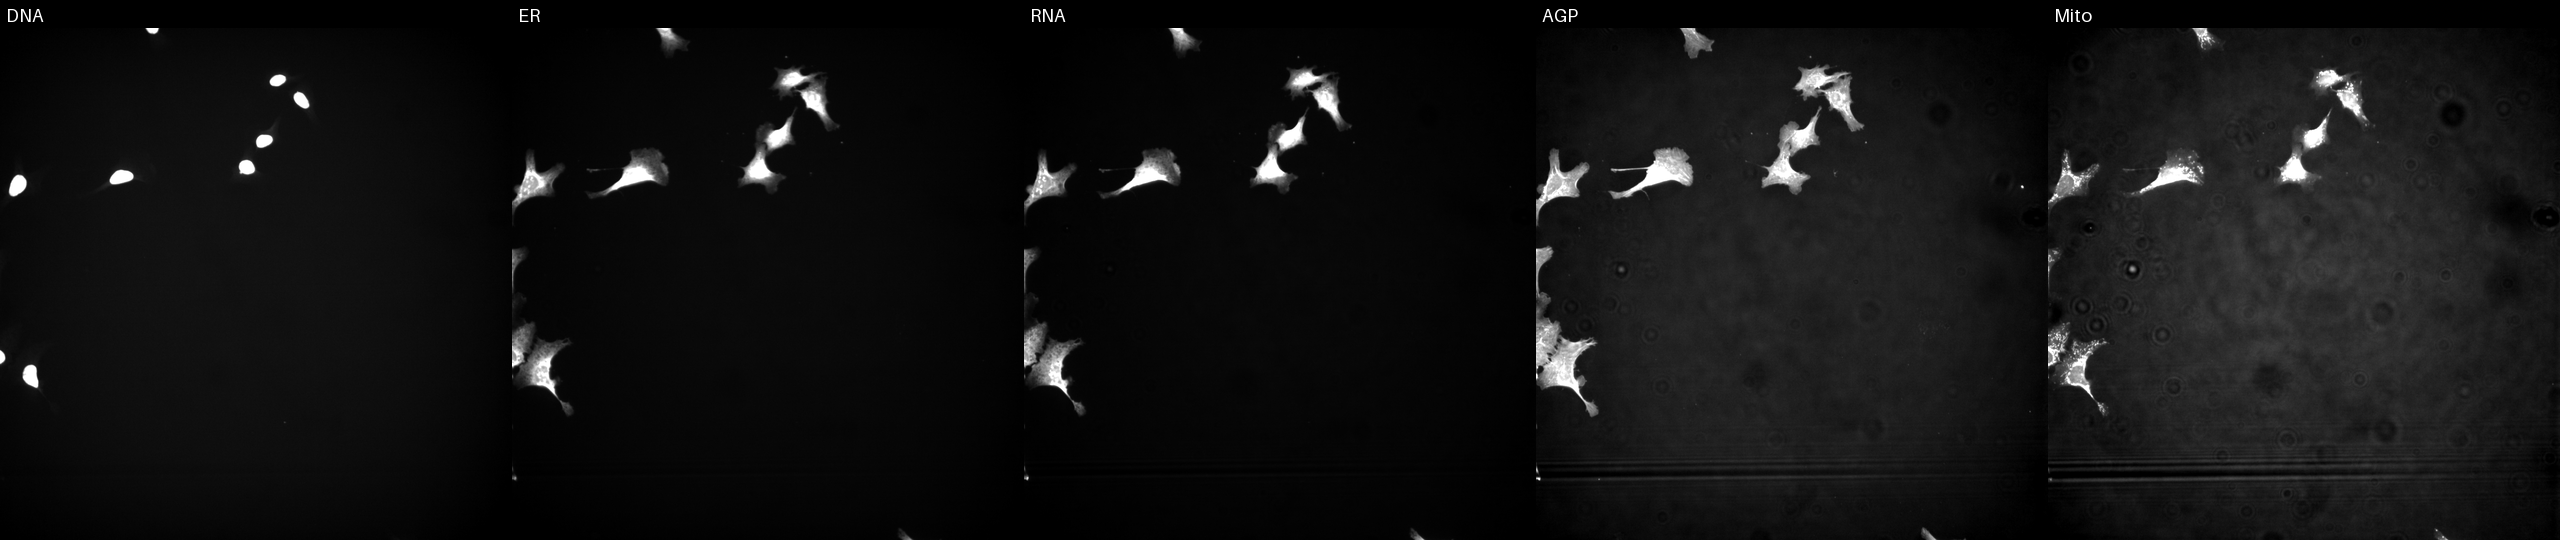
This image strip shows the five Cell Painting channels for a single field of U2OS cells transduced with an ORF construct for CPNE3 (JUMP id JCP2022_910554). Panels show, left to right, Hoechst 33342, concanavalin A, SYTO 14, phalloidin and WGA, MitoTracker. Source 4, plate BR00123945, well P08.